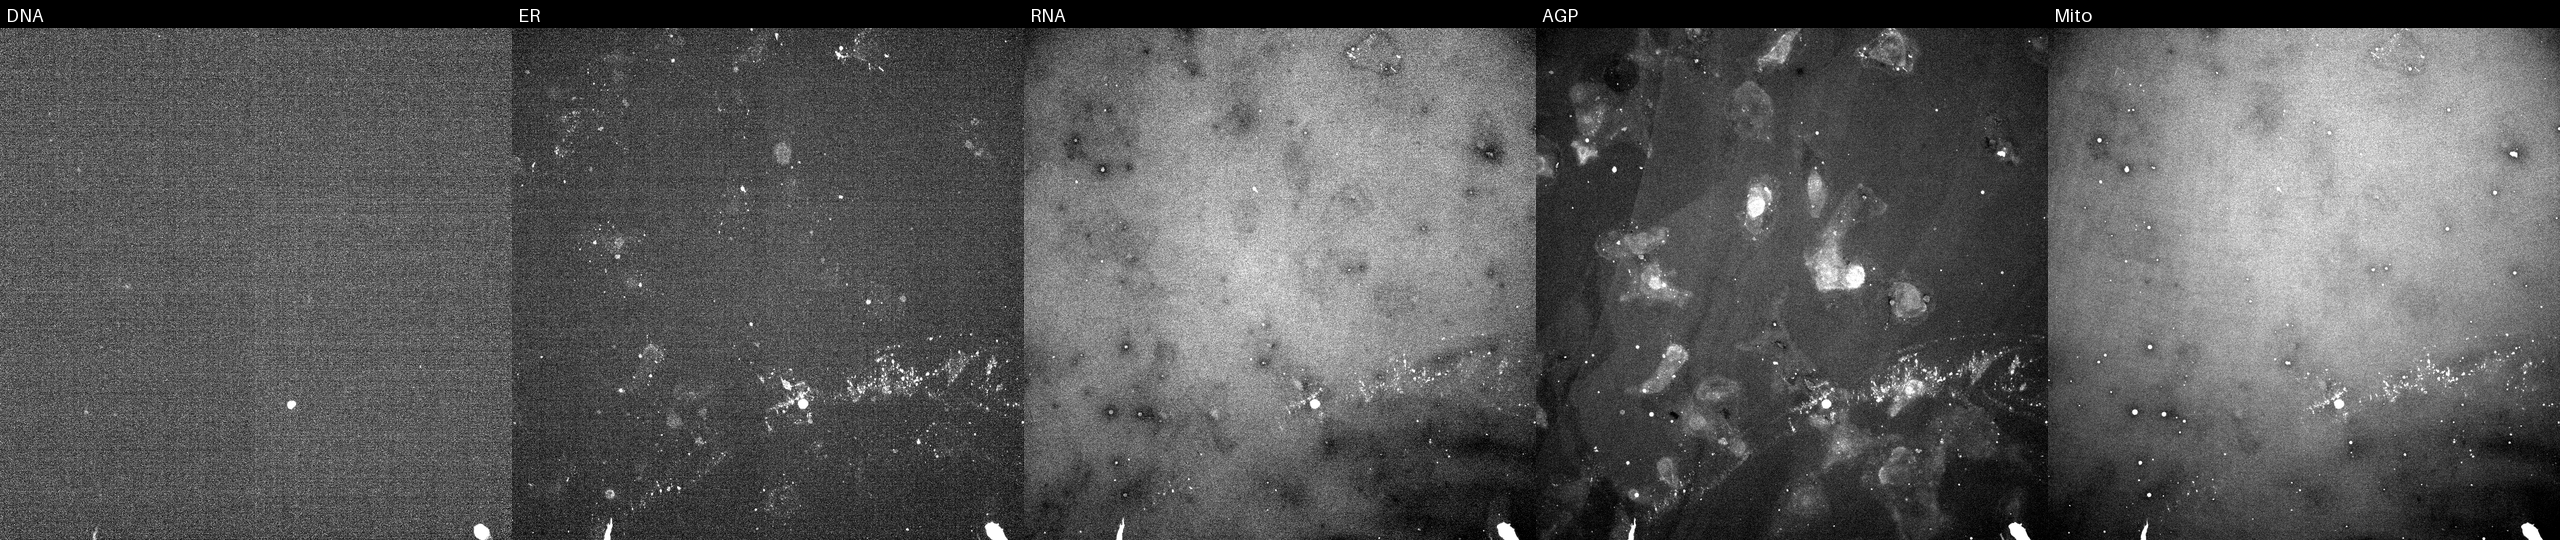
High-content fluorescence microscopy (Cell Painting). Cell line: U2OS. Perturbation: exposed to a small-molecule compound (InChIKey PBCZSGKMGDDXIJ-UHFFFAOYSA-N) (JUMP id JCP2022_067441). Channels (left→right): DNA, ER, RNA, AGP, and Mito. Source 5, plate ACPJUM051, well G12.